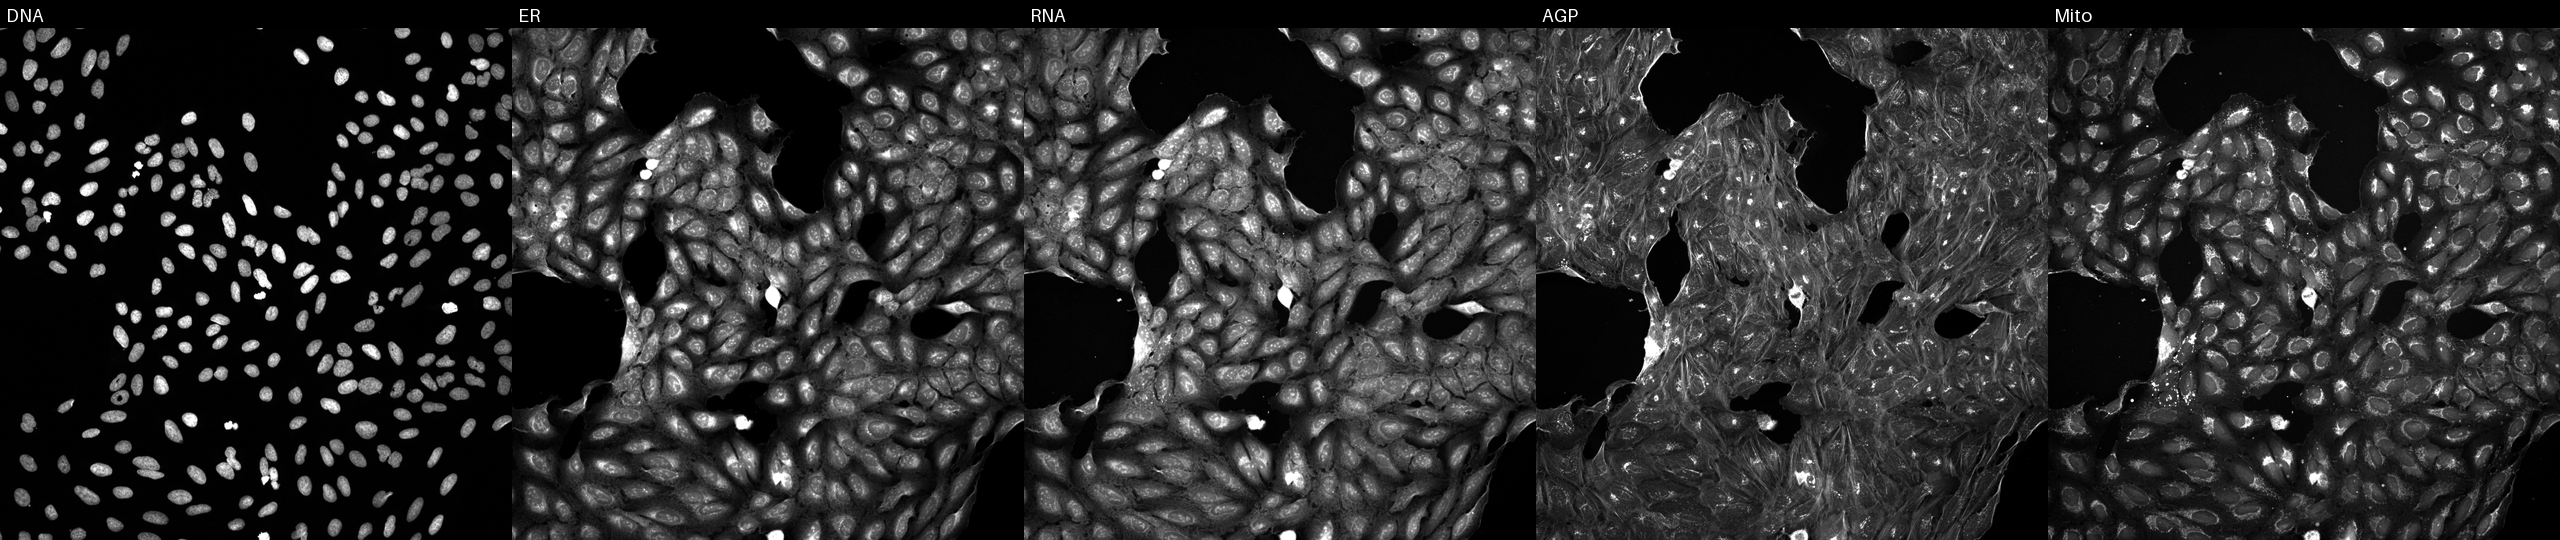
Five-channel Cell Painting image of U2OS cells treated with DMSO vehicle only (negative control). From left to right: Hoechst 33342, concanavalin A, SYTO 14, phalloidin and WGA, MitoTracker.